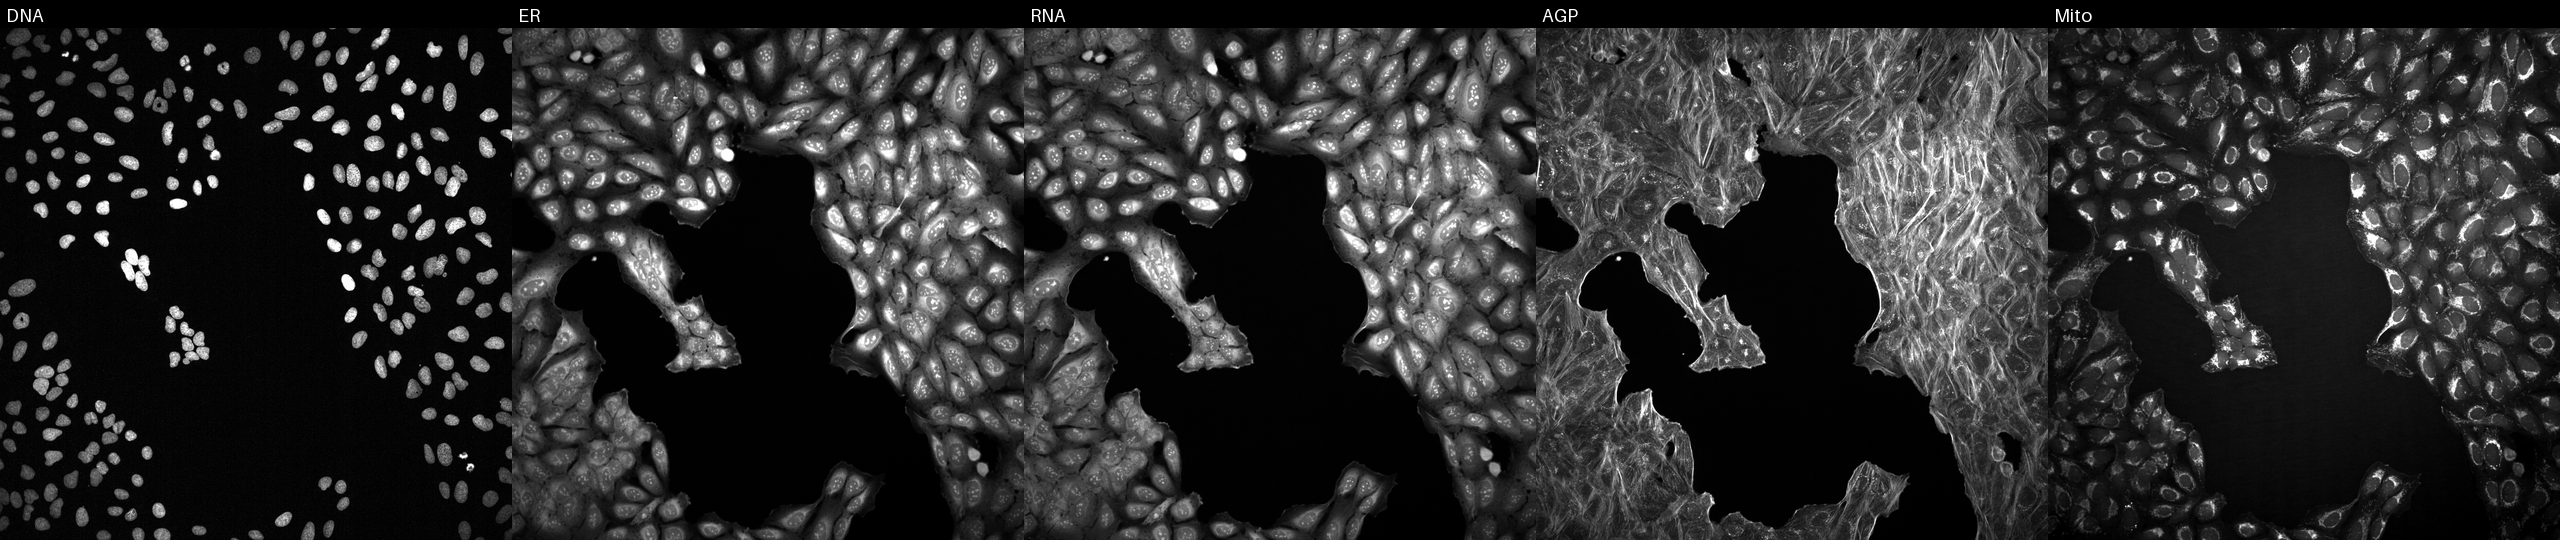
Five-channel Cell Painting image of U2OS cells treated with a small-molecule compound (InChIKey XOWDLAQDOZXMJJ-UHFFFAOYSA-N) (JUMP id JCP2022_105051). From left to right: DNA (nuclei); ER (endoplasmic reticulum); RNA (nucleoli and cytoplasmic RNA); AGP (actin cytoskeleton, Golgi, and plasma membrane); Mito (mitochondria). Source 2, plate 1053601763, well F07.